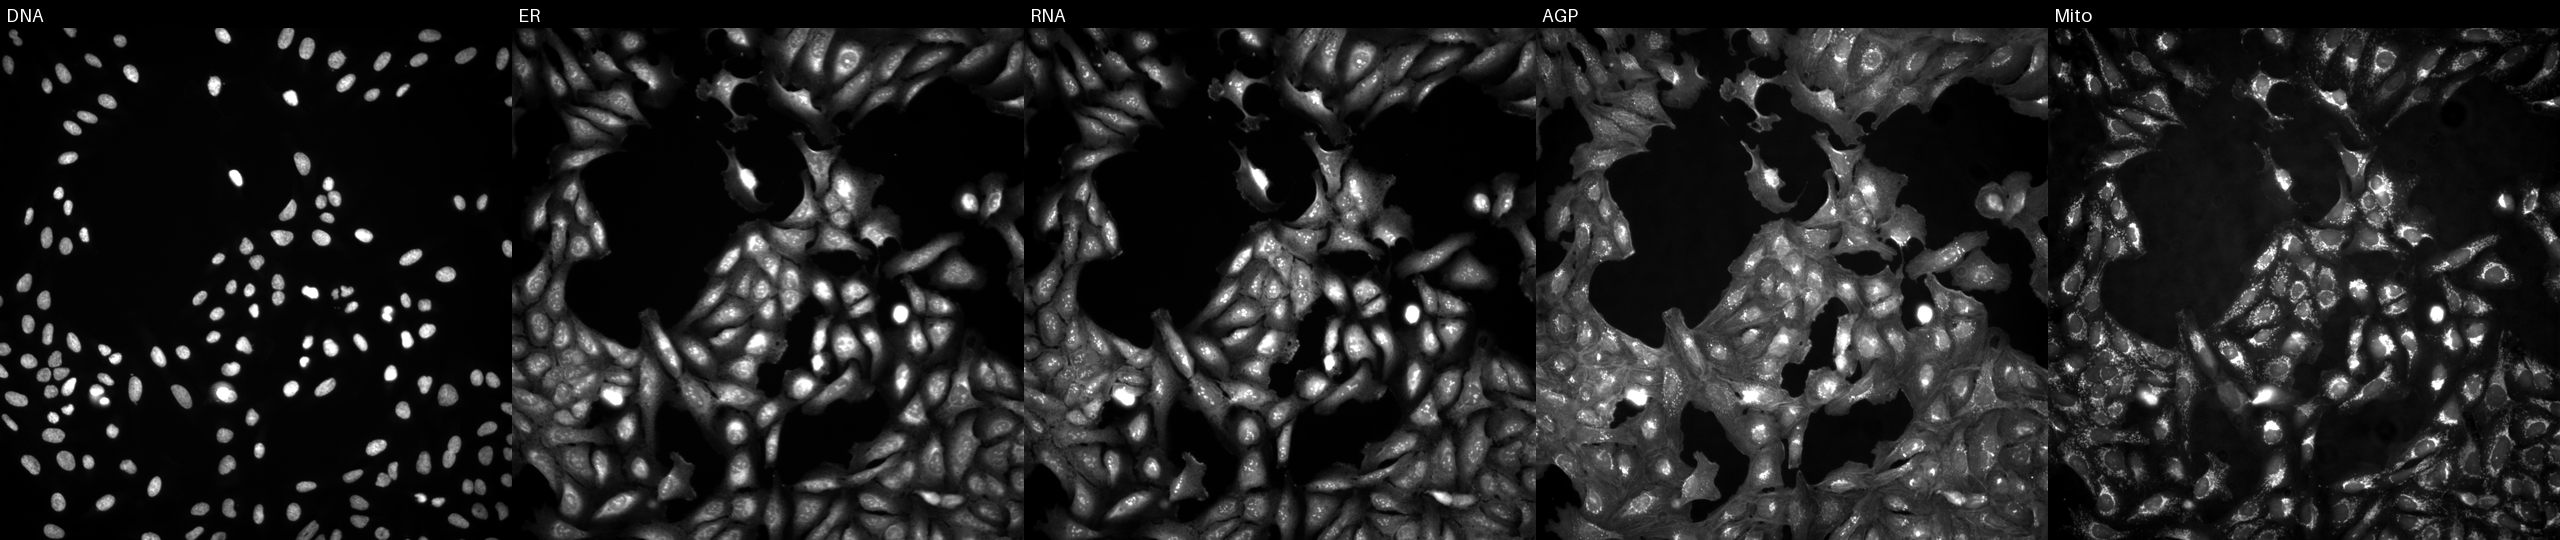
Five-channel Cell Painting image of U2OS cells in an empty control well (no perturbation) (JUMP id JCP2022_999999). Panels show, left to right, DNA, ER, RNA, AGP, and Mito.